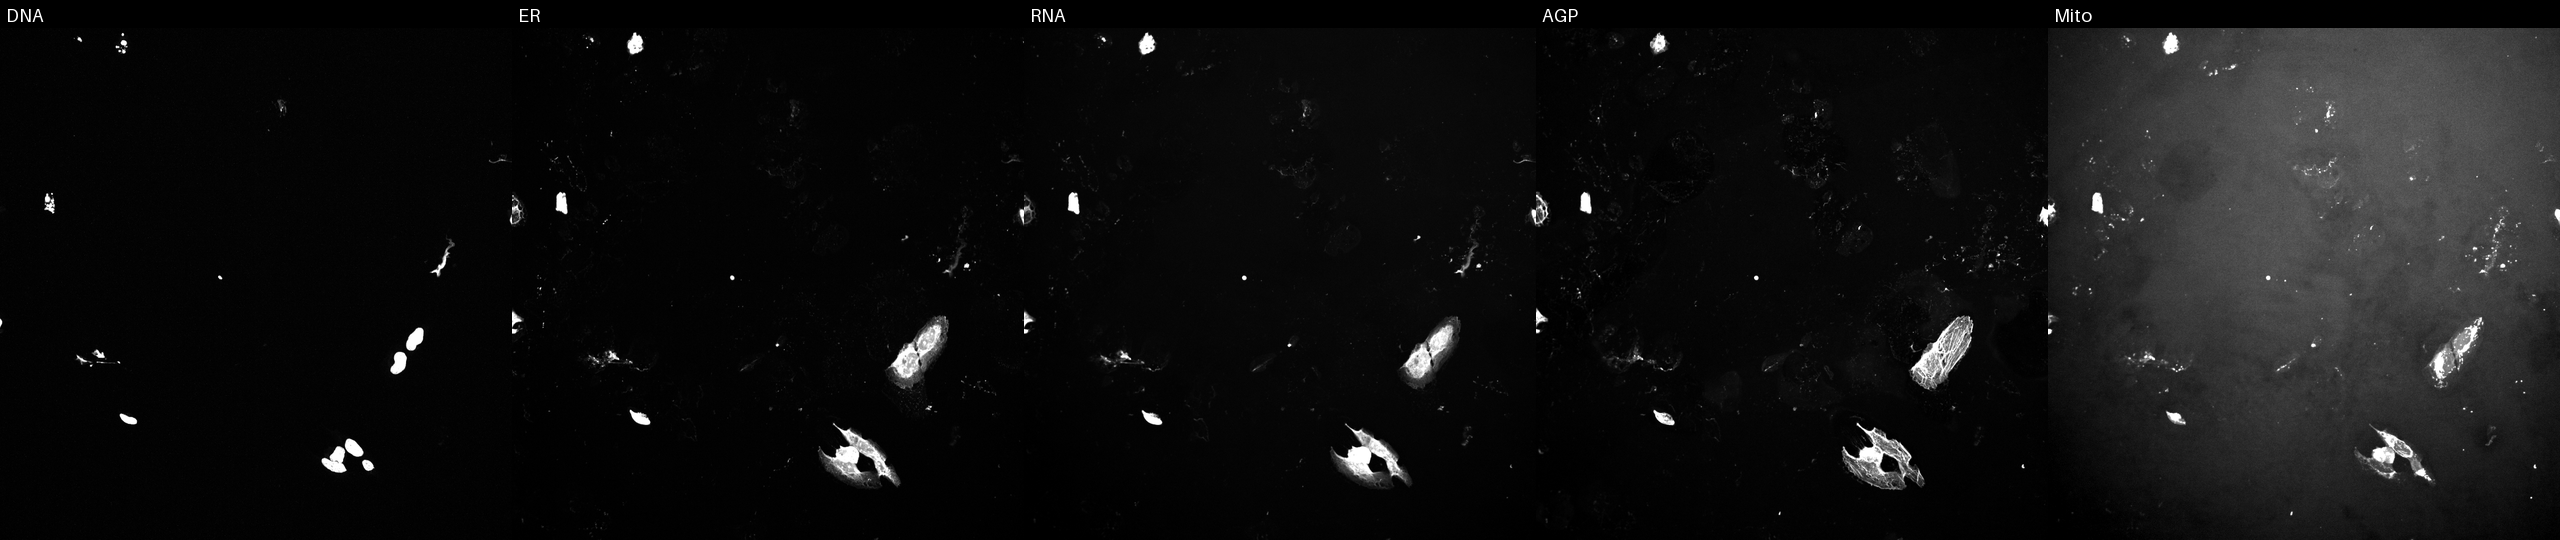
High-content fluorescence microscopy (Cell Painting). Cell line: U2OS. Perturbation: perturbed with a small-molecule compound (InChIKey RVAQIUULWULRNW-UHFFFAOYSA-N) [SMILES: CC(C)c1cc(-c2n[nH]c(=O)n2-c2ccc3c(ccn3C)c2)c(O)cc1O] (JUMP id JCP2022_080920). Channels (left→right): DNA (nuclei); ER (endoplasmic reticulum); RNA (nucleoli and cytoplasmic RNA); AGP (actin cytoskeleton, Golgi, and plasma membrane); Mito (mitochondria). Source 10, plate Dest210726-160150, well D13.